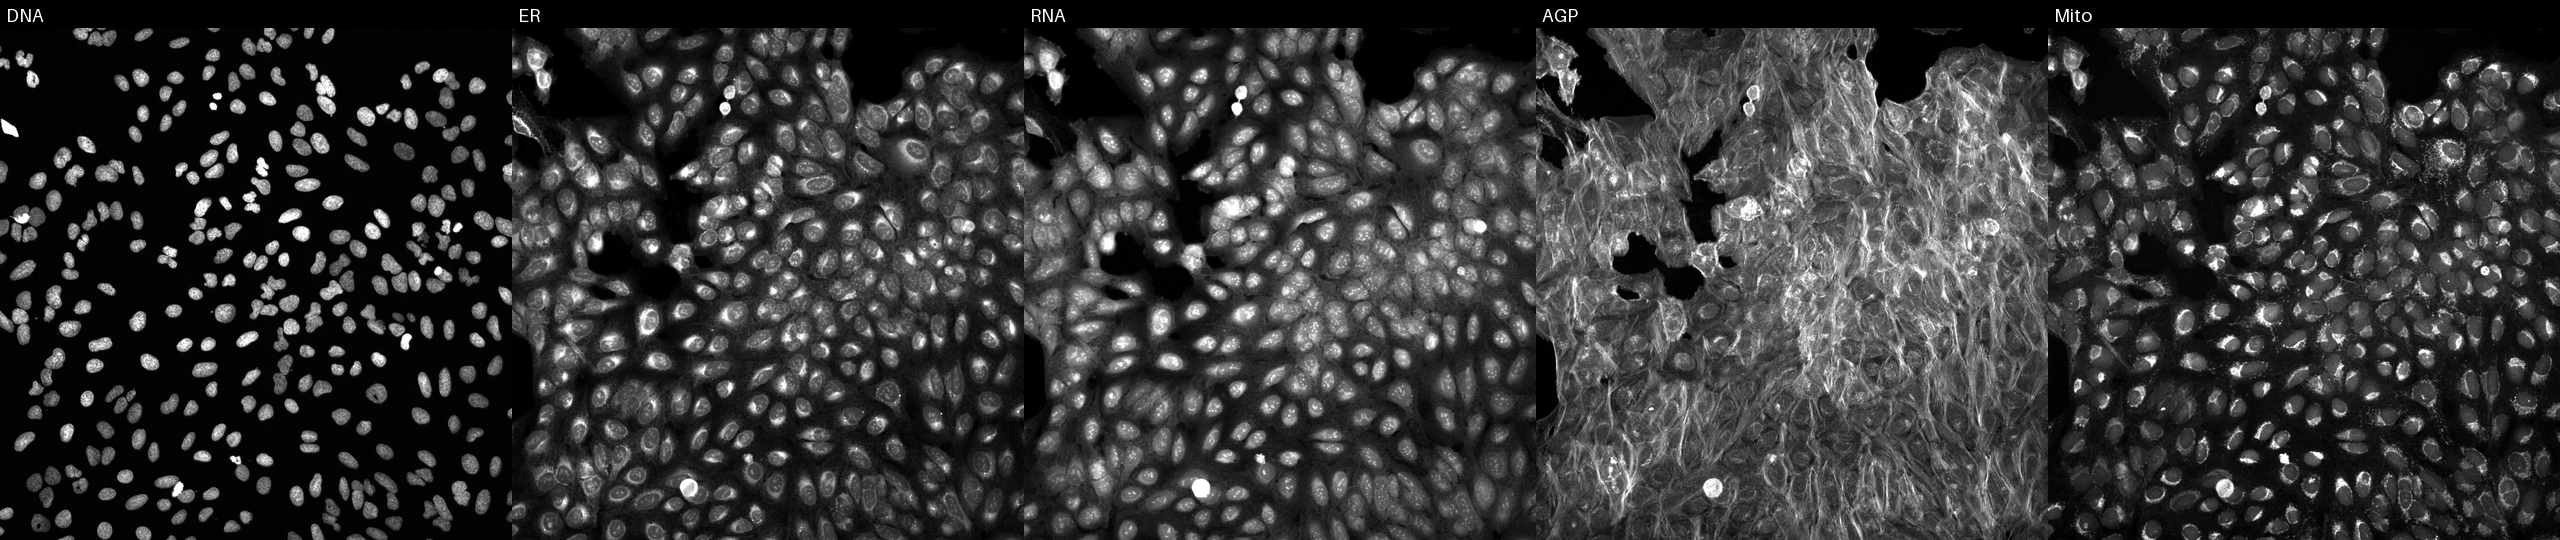
High-content fluorescence microscopy (Cell Painting). Cell line: U2OS. Perturbation: treated with a small-molecule compound [SMILES: CCOc1cc(C(=O)CCC(=O)N=c2[nH]c3ccccc3[nH]2)ccc1O] (JUMP id JCP2022_058590). Panels show, left to right, DNA (nuclei); ER (endoplasmic reticulum); RNA (nucleoli and cytoplasmic RNA); AGP (actin cytoskeleton, Golgi, and plasma membrane); Mito (mitochondria).